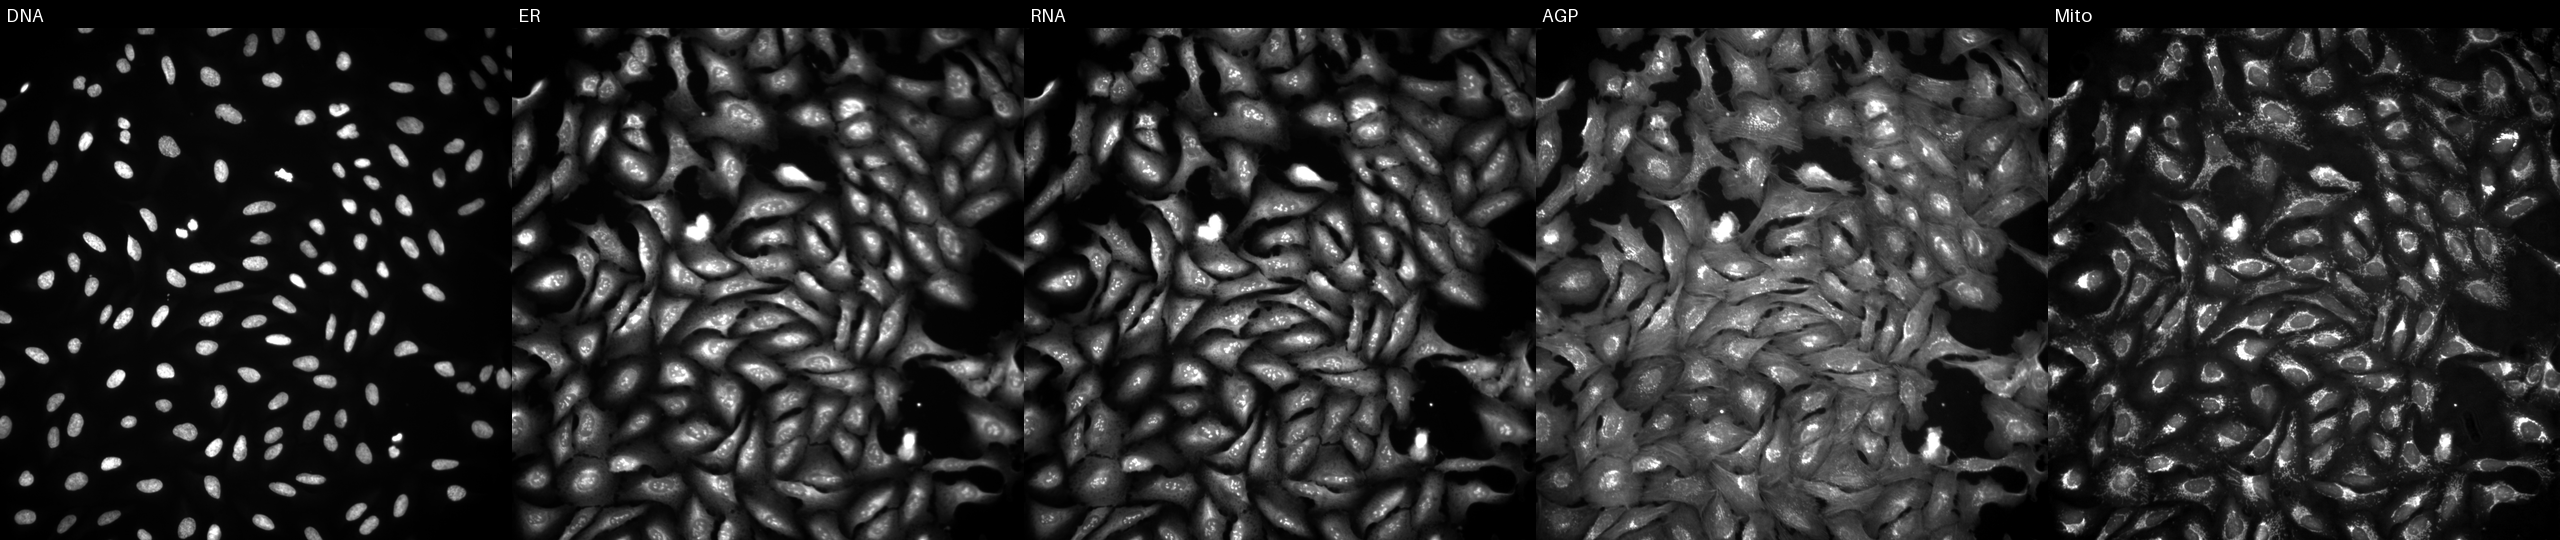
JUMP Cell Painting — ORF plate. U2OS cells overexpressing RPL3 via ORF transduction. The five panels, left to right, show DNA (nuclei); ER (endoplasmic reticulum); RNA (nucleoli and cytoplasmic RNA); AGP (actin cytoskeleton, Golgi, and plasma membrane); Mito (mitochondria). Source 4, plate BR00124787, well F20.